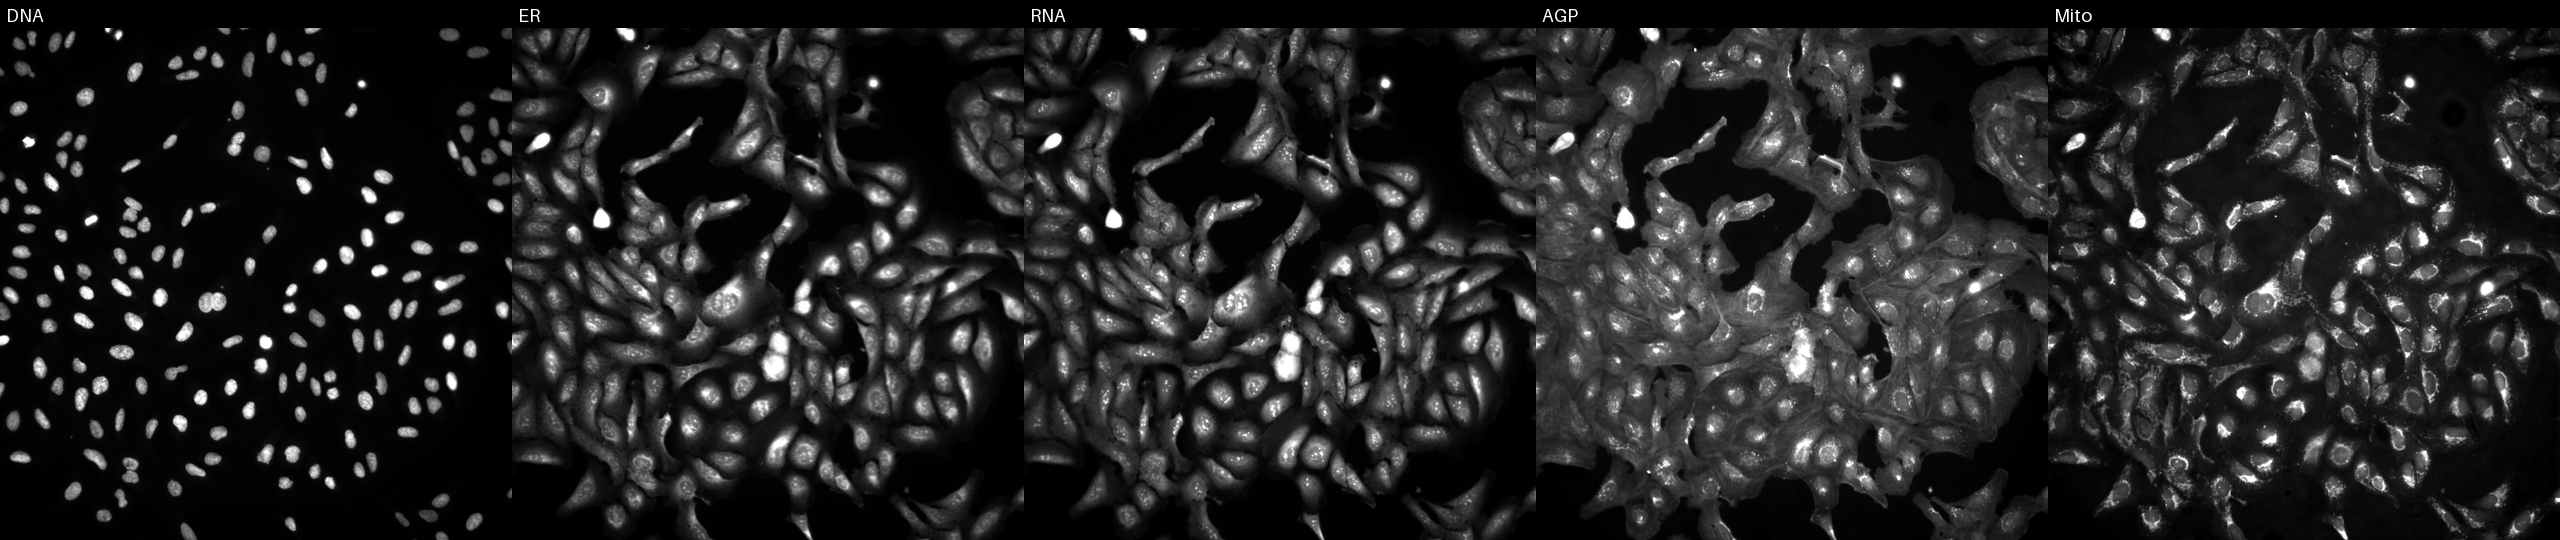
This image strip shows the five Cell Painting channels for a single field of U2OS cells untreated (empty-well control) (JUMP id JCP2022_999999). From left to right: Hoechst 33342, concanavalin A, SYTO 14, phalloidin and WGA, MitoTracker. Source 4, plate BR00124793, well G22.